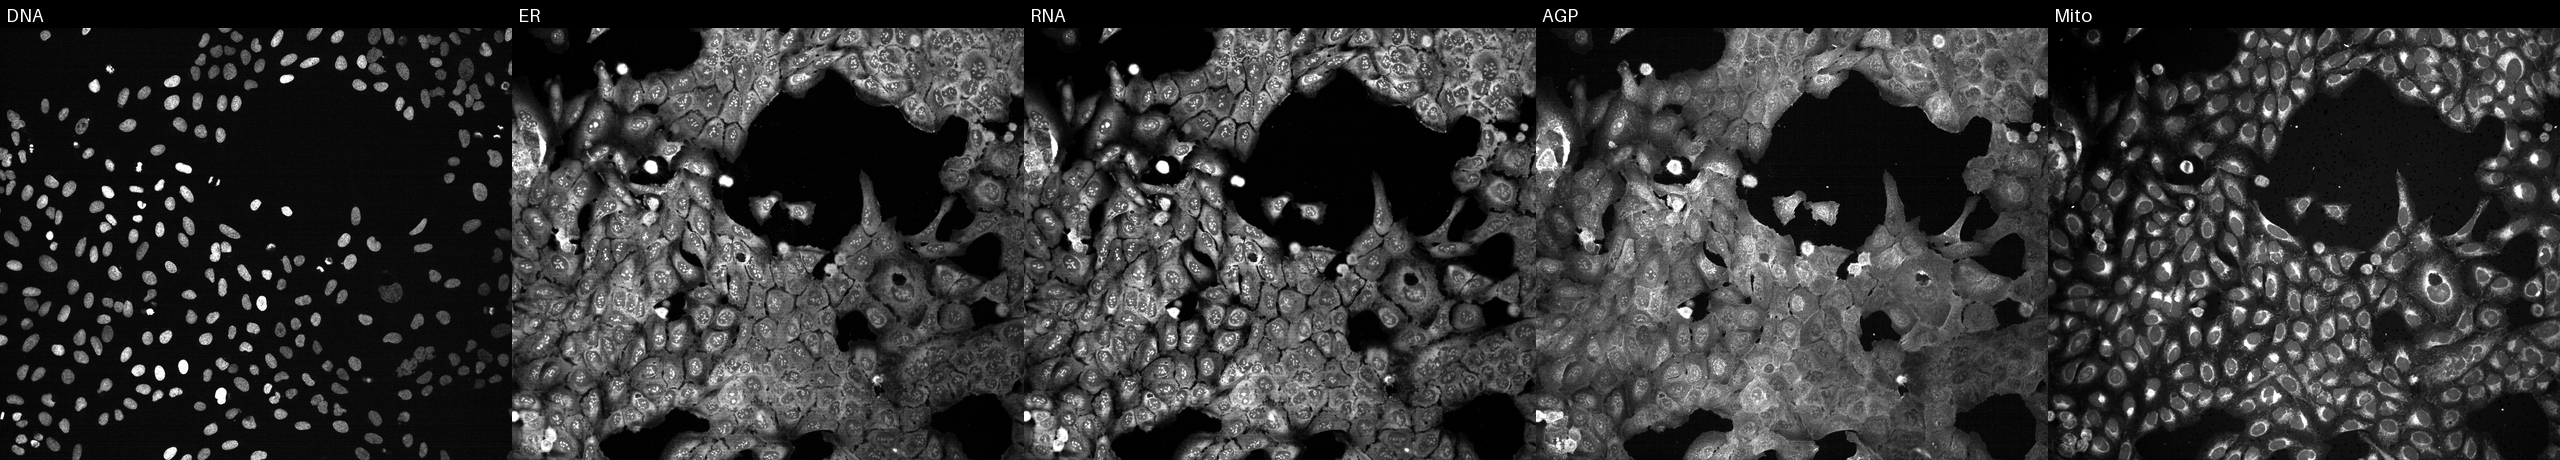
High-content fluorescence microscopy (Cell Painting). Cell line: U2OS. Perturbation: with NNMT knocked out by CRISPR. The five panels, left to right, show DNA (nuclei); ER (endoplasmic reticulum); RNA (nucleoli and cytoplasmic RNA); AGP (actin cytoskeleton, Golgi, and plasma membrane); Mito (mitochondria). Source 13, plate CP-CC9-R2-02, well H22.